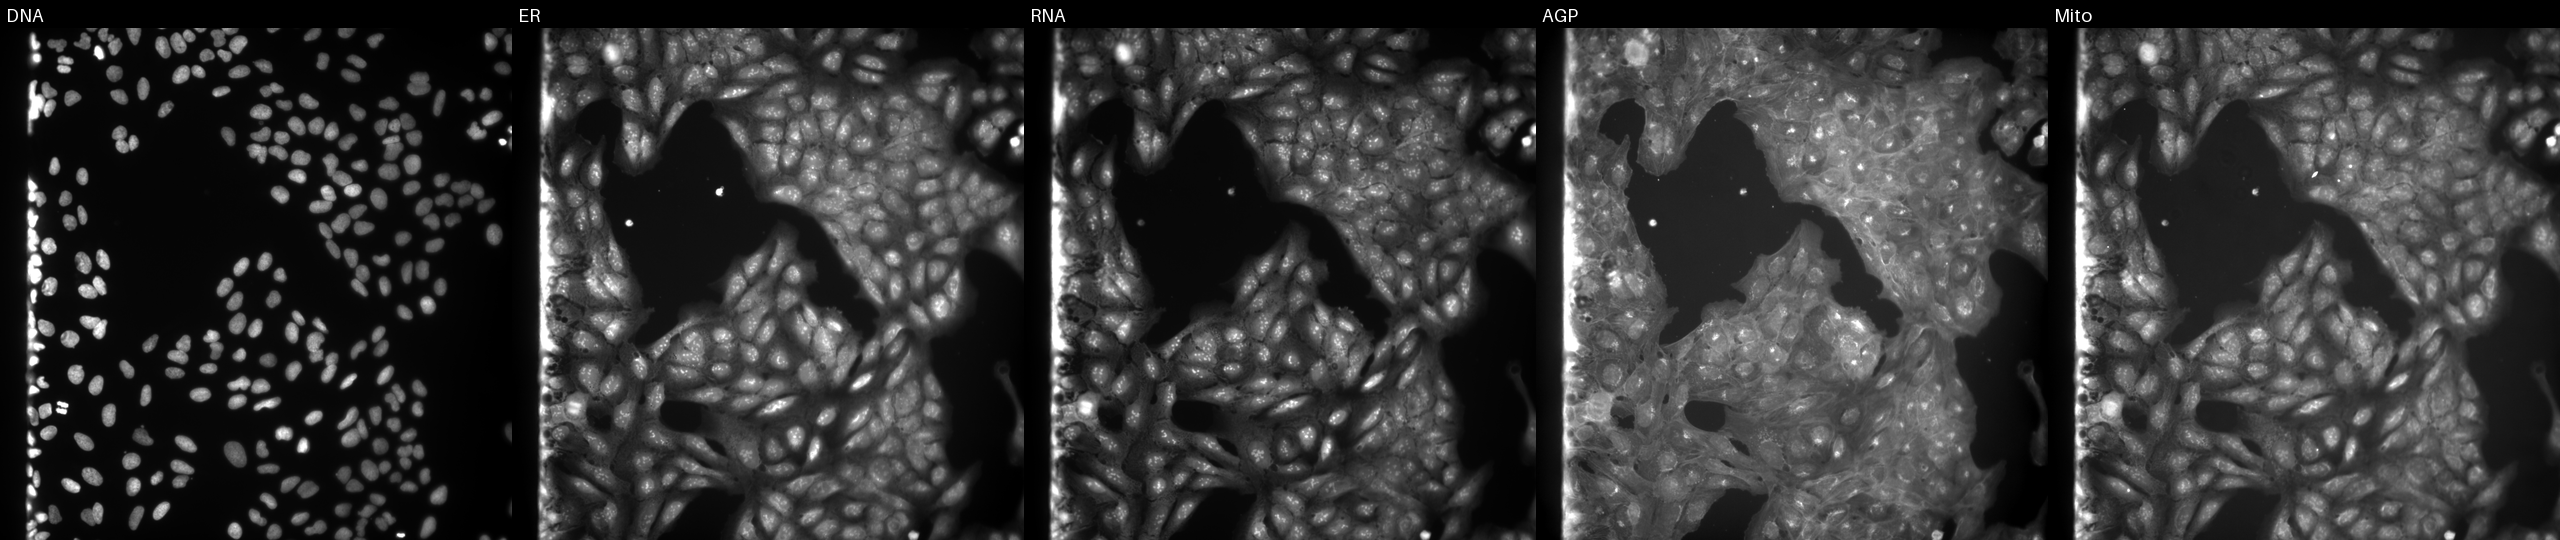
Five-channel Cell Painting image of U2OS cells treated with a small-molecule compound (InChIKey AWJSUSSSVGZCGJ-UHFFFAOYSA-N). Panels show, left to right, DNA, ER, RNA, AGP, and Mito.